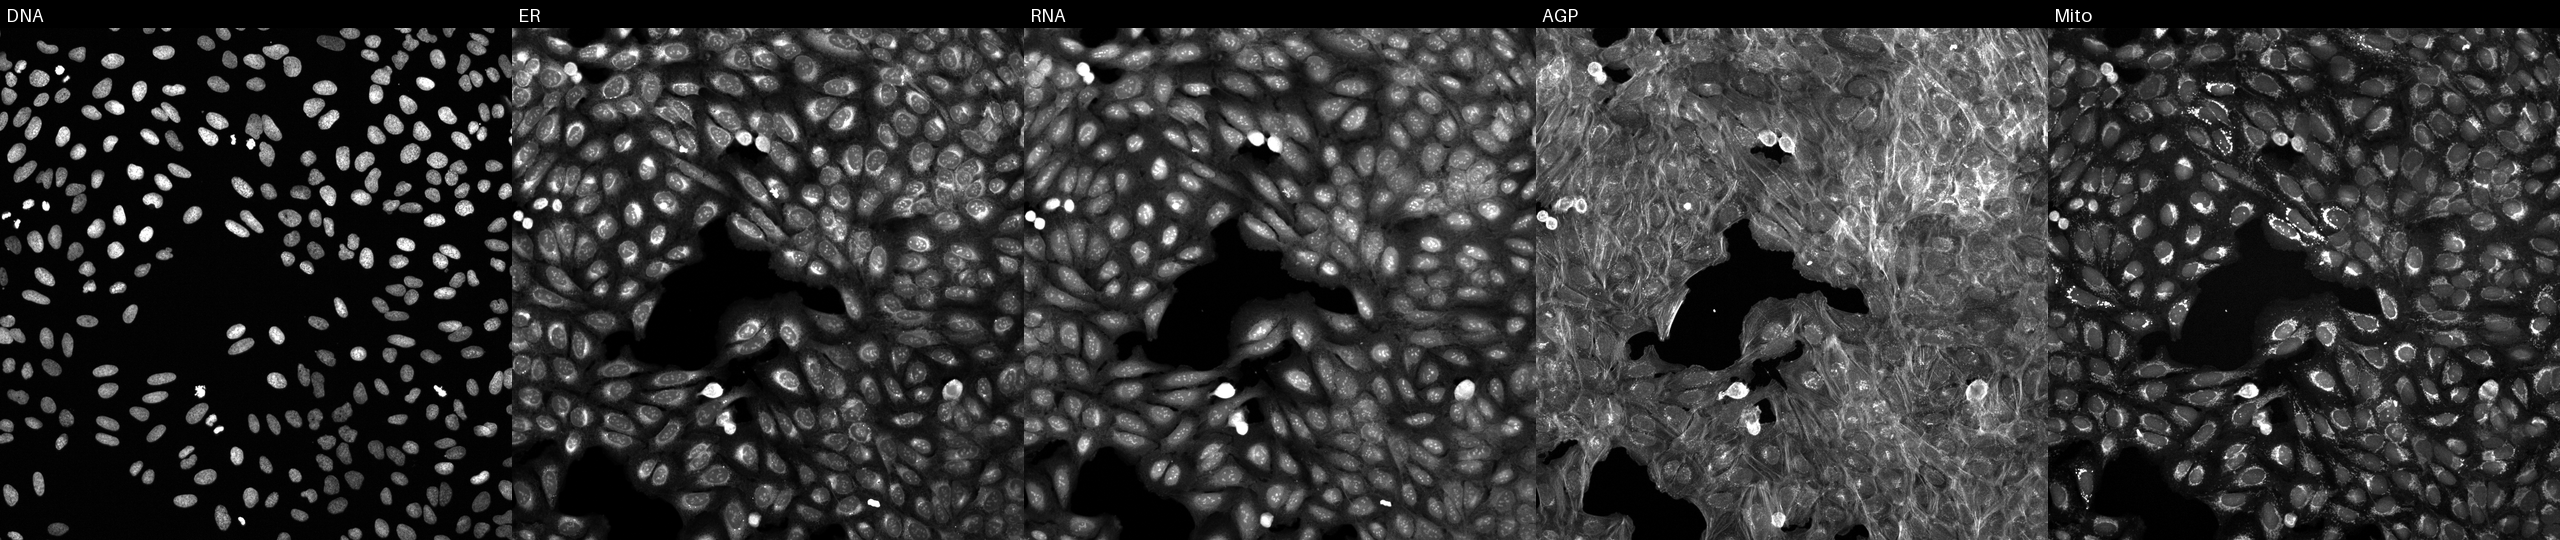
Five-channel Cell Painting image of U2OS cells treated with DMSO vehicle only (negative control). From left to right: Hoechst 33342, concanavalin A, SYTO 14, phalloidin and WGA, MitoTracker.